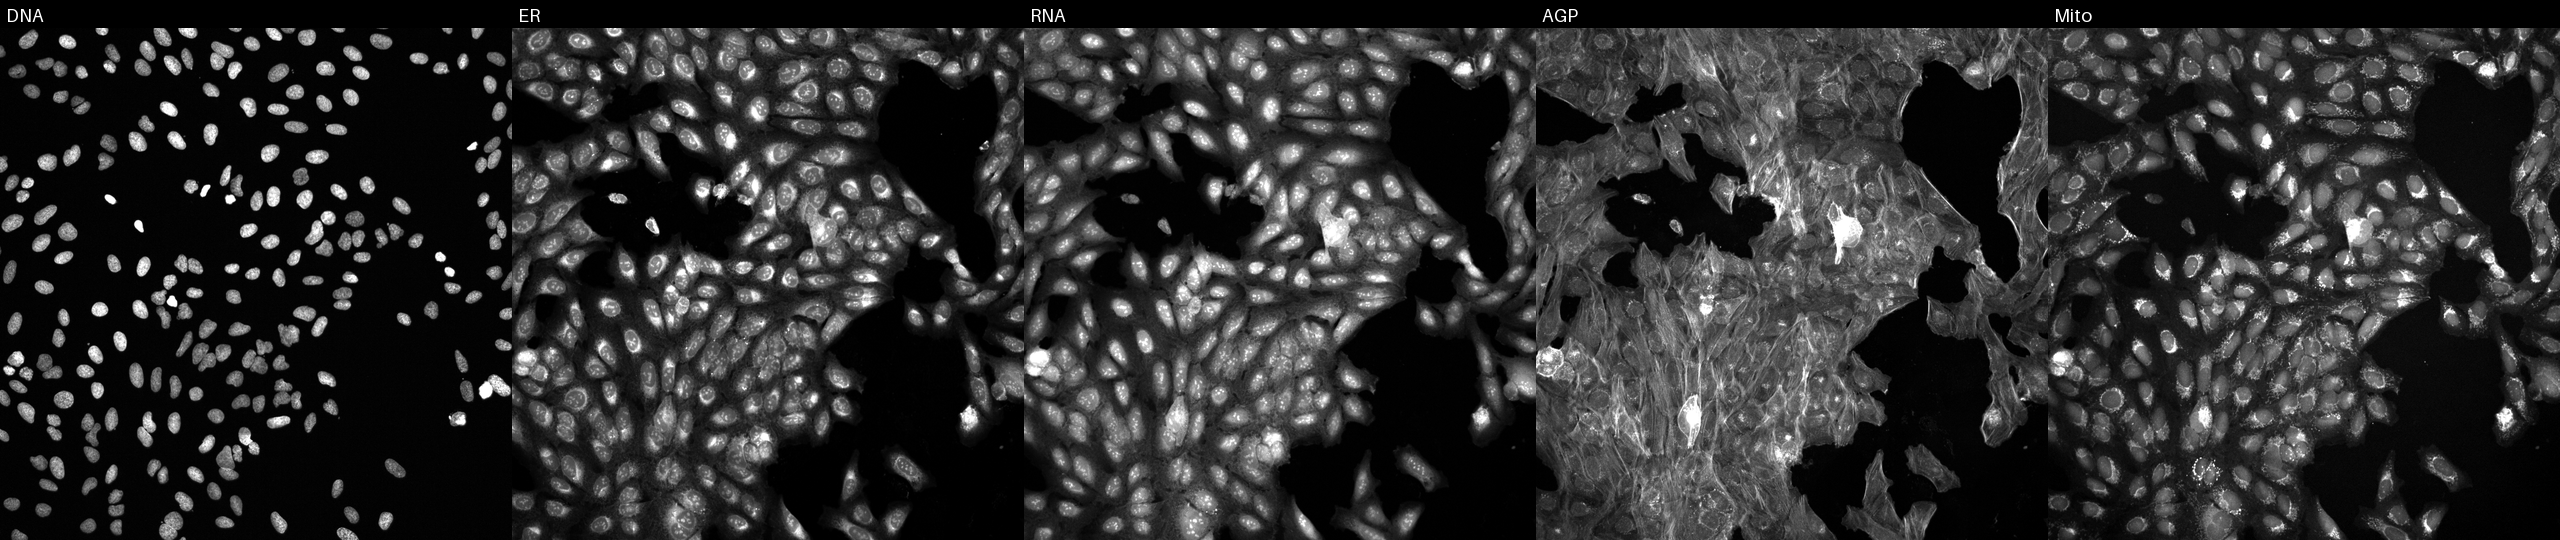
U2OS cells, Cell Painting assay, perturbed with a small-molecule compound (InChIKey PBBGSZCBWVPOOL-UHFFFAOYSA-N). From left to right: DNA (nuclei); ER (endoplasmic reticulum); RNA (nucleoli and cytoplasmic RNA); AGP (actin cytoskeleton, Golgi, and plasma membrane); Mito (mitochondria). Each panel is percentile-stretched 16-bit fluorescence. Source 6, plate 110000294901, well O22.